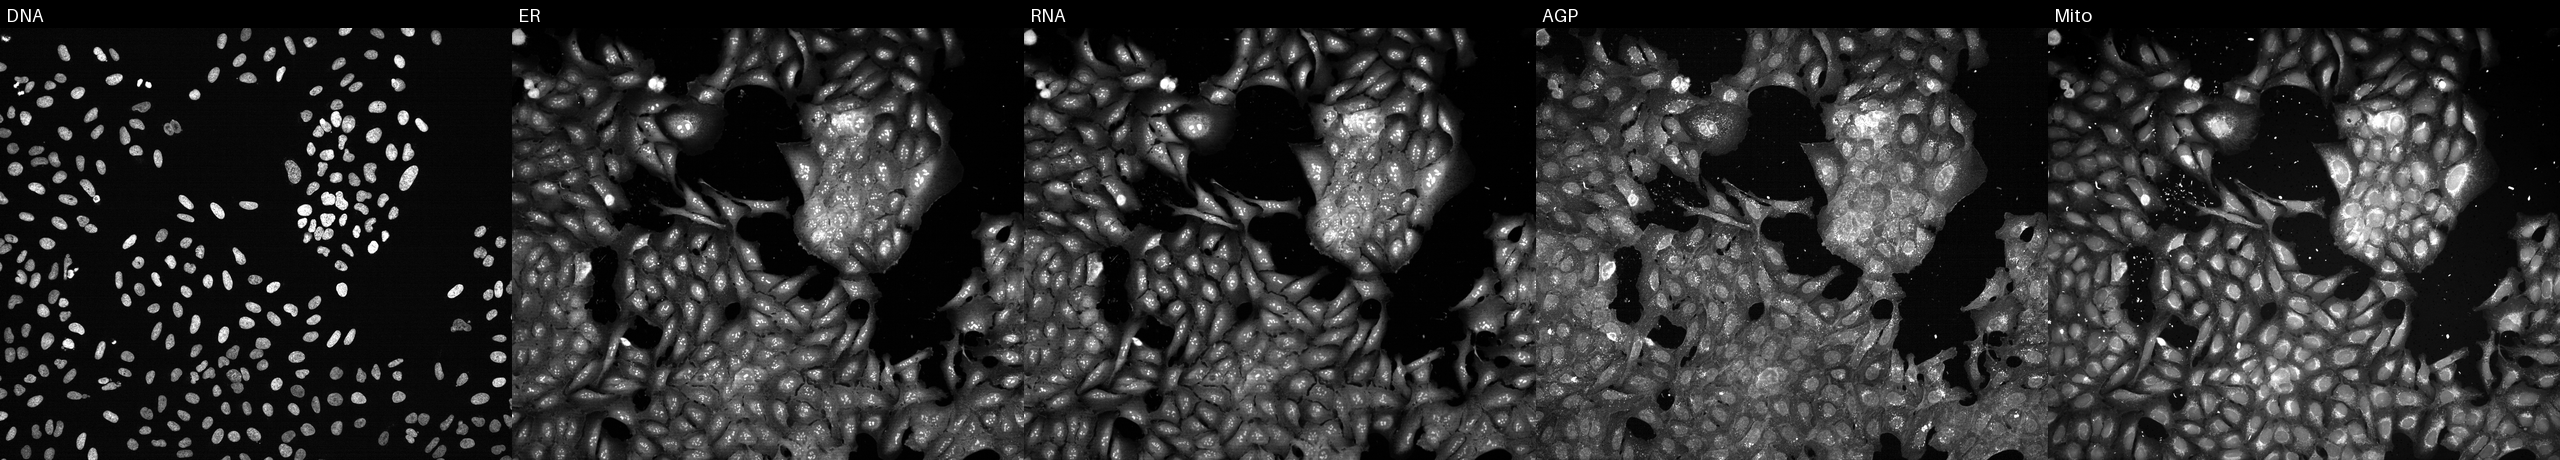
U2OS cells, Cell Painting assay, with a non-targeting CRISPR guide (negative control) (JUMP id JCP2022_800002). The five panels, left to right, show DNA (nuclei); ER (endoplasmic reticulum); RNA (nucleoli and cytoplasmic RNA); AGP (actin cytoskeleton, Golgi, and plasma membrane); Mito (mitochondria). Each panel is percentile-stretched 16-bit fluorescence.